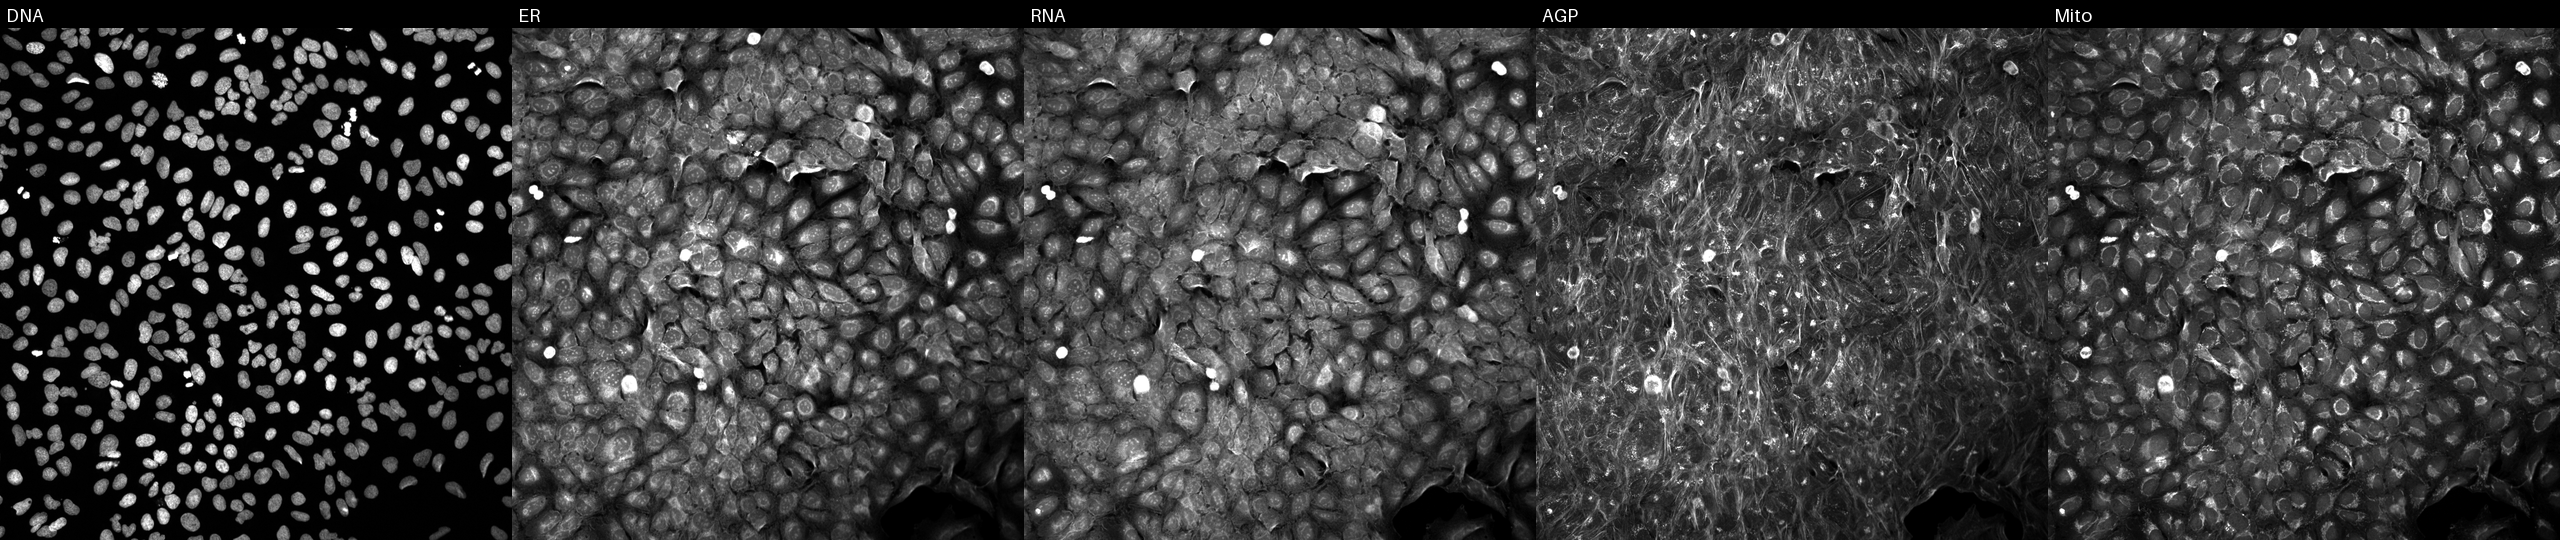
Channels (left→right): Hoechst 33342, concanavalin A, SYTO 14, phalloidin and WGA, MitoTracker. U2OS osteosarcoma cells exposed to a small-molecule compound (InChIKey PBBGSZCBWVPOOL-UHFFFAOYSA-N) (JUMP id JCP2022_067426). Cell Painting assay, JUMP-CP dataset. Source 5, plate ACPJUM012, well O22.